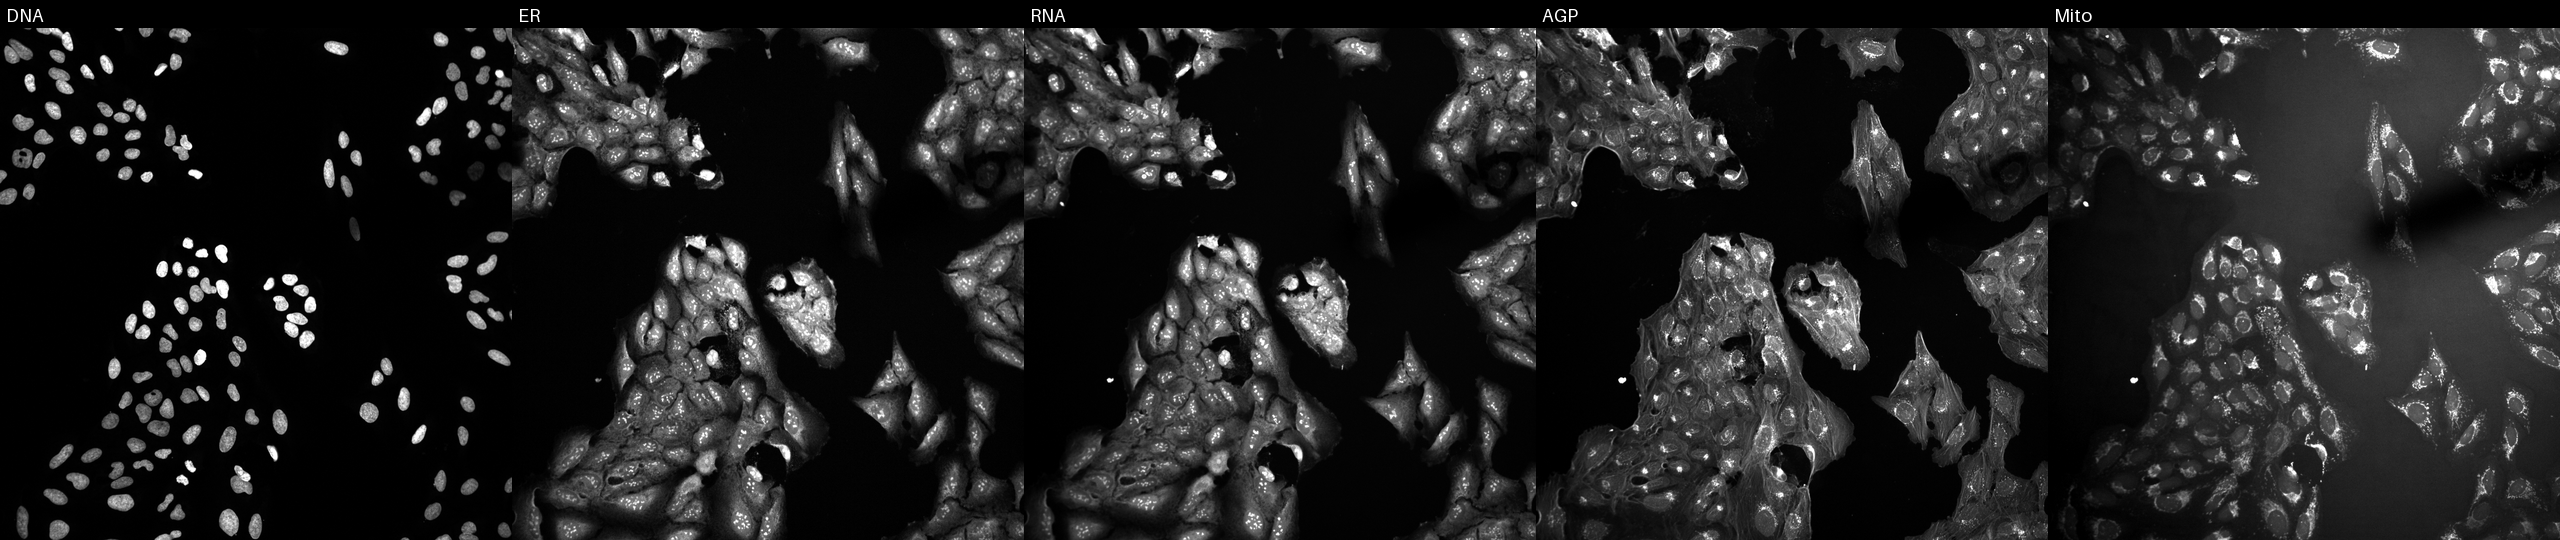
High-content fluorescence microscopy (Cell Painting). Cell line: U2OS. Perturbation: untreated (empty-well control). Channels (left→right): Hoechst 33342, concanavalin A, SYTO 14, phalloidin and WGA, MitoTracker. Source 10, plate Dest210531-152149, well F20.